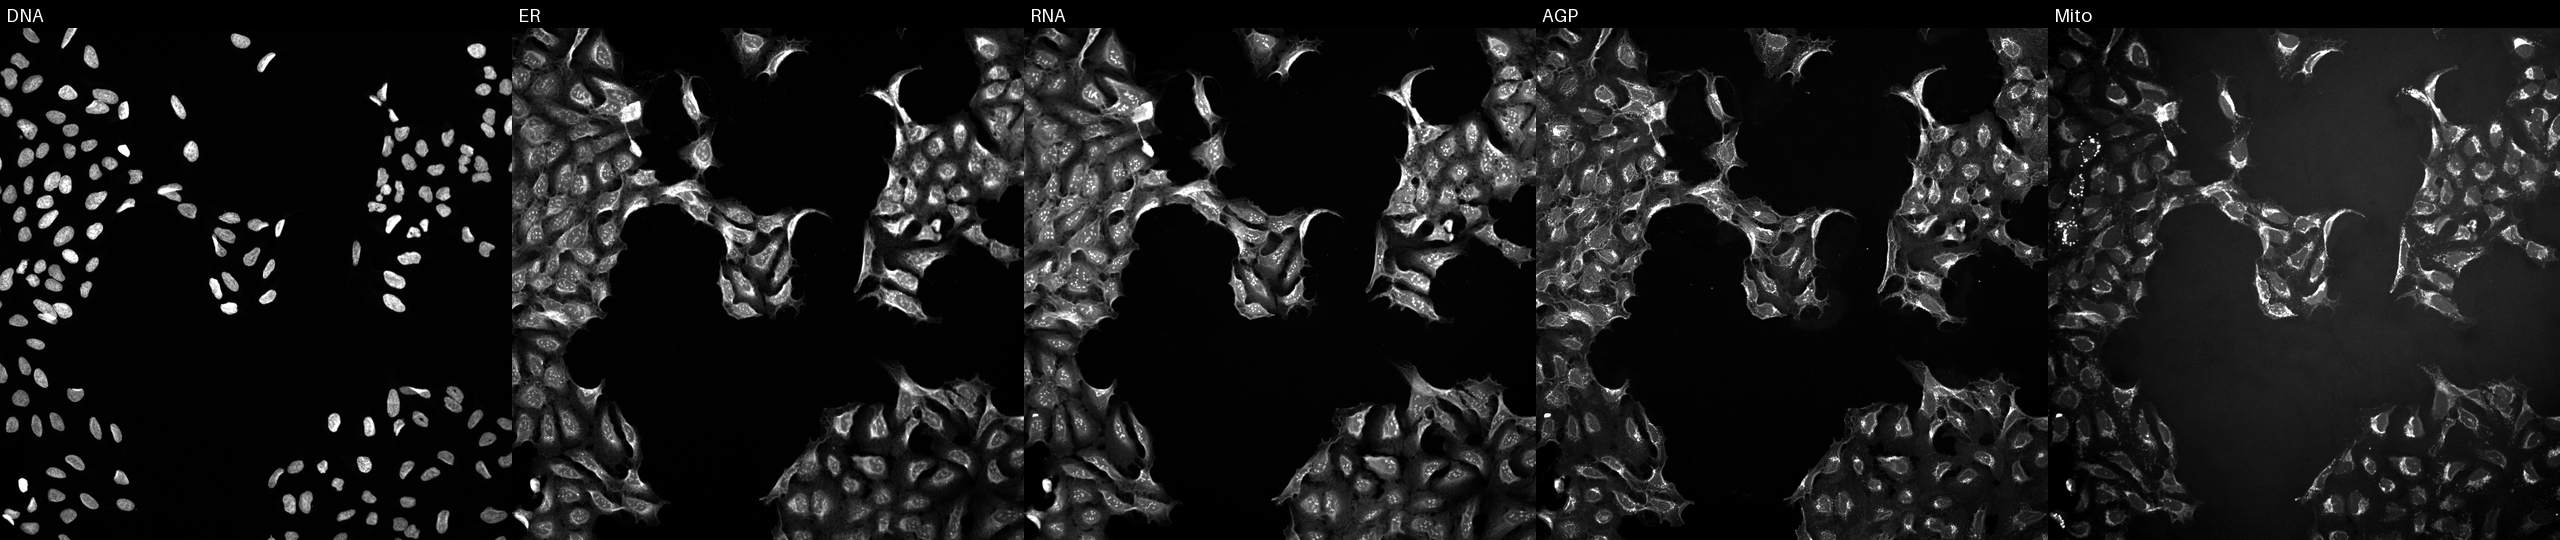
From left to right: Hoechst 33342, concanavalin A, SYTO 14, phalloidin and WGA, MitoTracker. U2OS osteosarcoma cells exposed to a small-molecule compound. Cell Painting assay, JUMP-CP dataset. Source 10, plate Dest210803-153958, well N11.